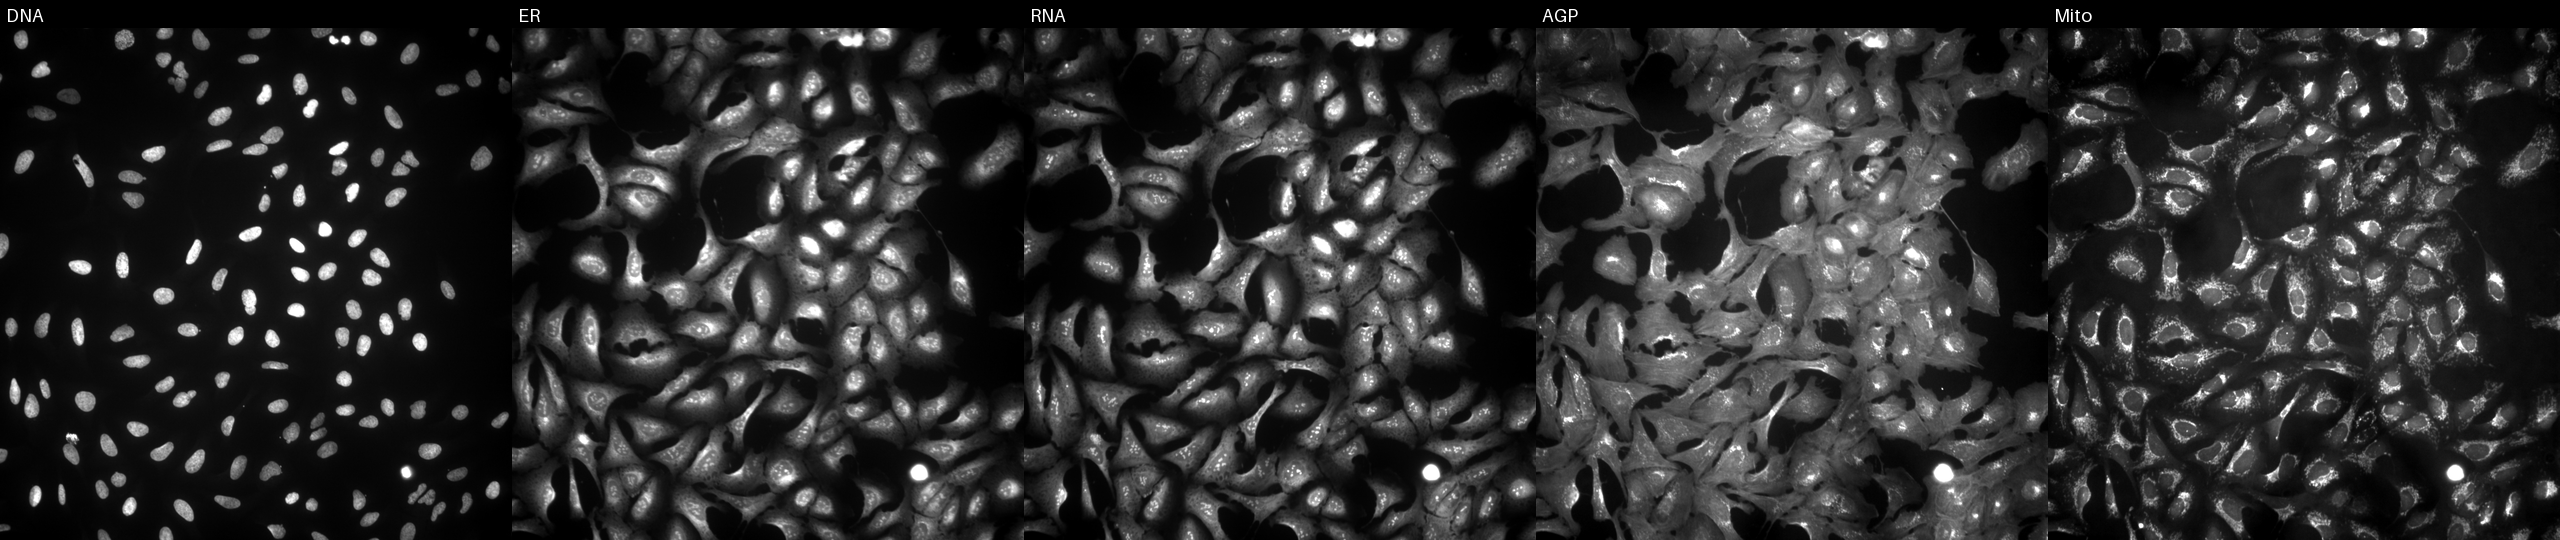
This image strip shows the five Cell Painting channels for a single field of U2OS cells transduced with an ORF construct for SLC27A6. Panels show, left to right, Hoechst 33342, concanavalin A, SYTO 14, phalloidin and WGA, MitoTracker.